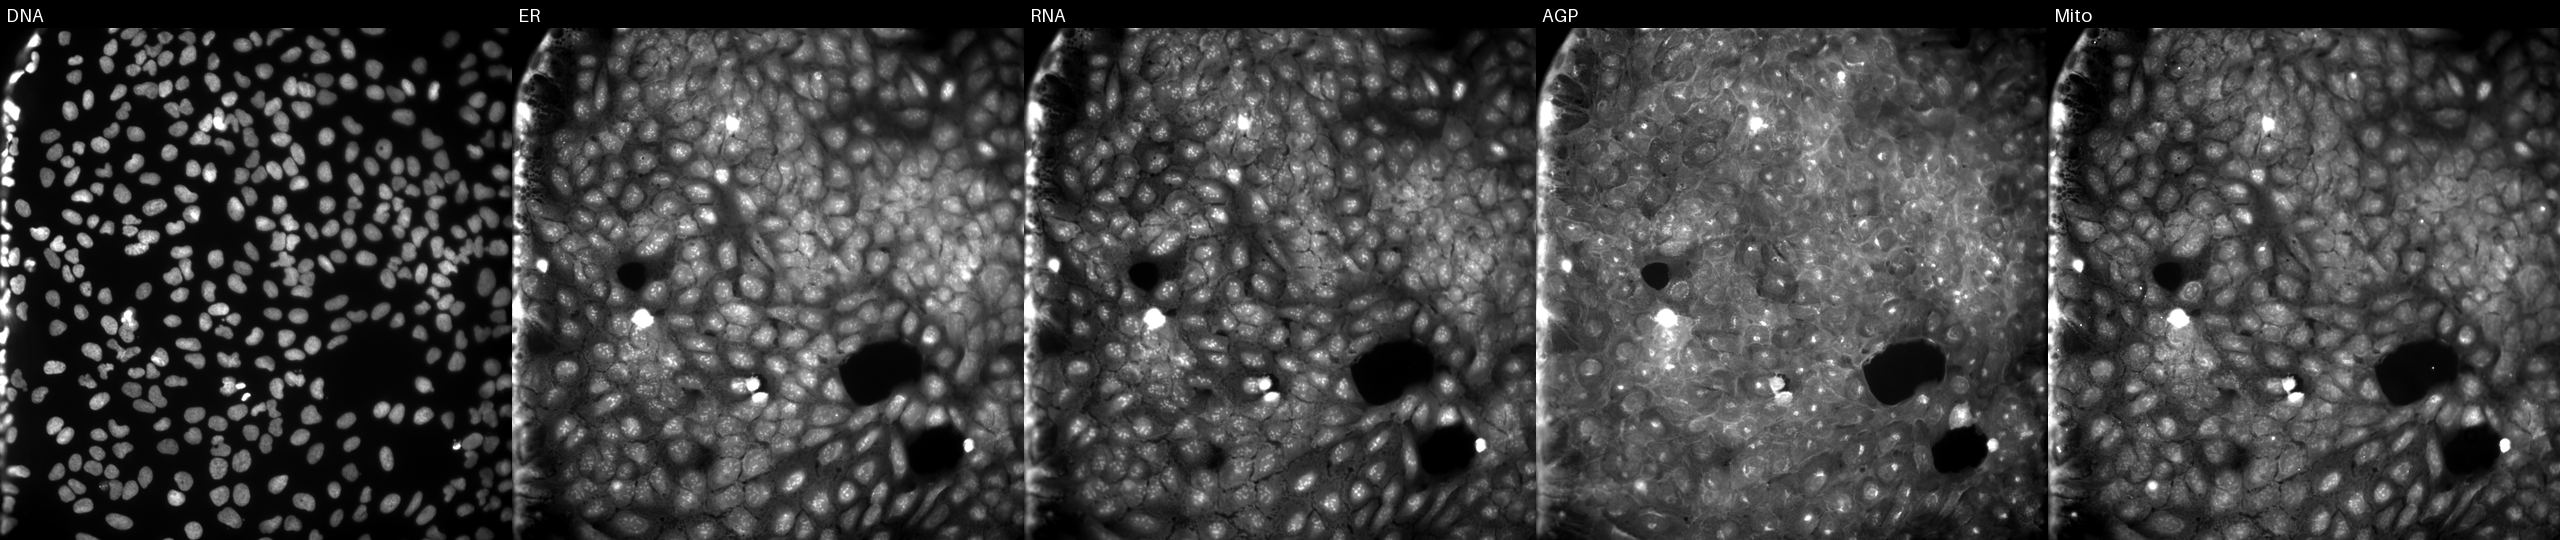
Channels (left→right): DNA (nuclei); ER (endoplasmic reticulum); RNA (nucleoli and cytoplasmic RNA); AGP (actin cytoskeleton, Golgi, and plasma membrane); Mito (mitochondria). U2OS osteosarcoma cells exposed to a small-molecule compound (InChIKey YWGLXXUNDUYRRT-UHFFFAOYSA-N). Cell Painting assay, JUMP-CP dataset. Source 9, plate GR00003381, well T04.